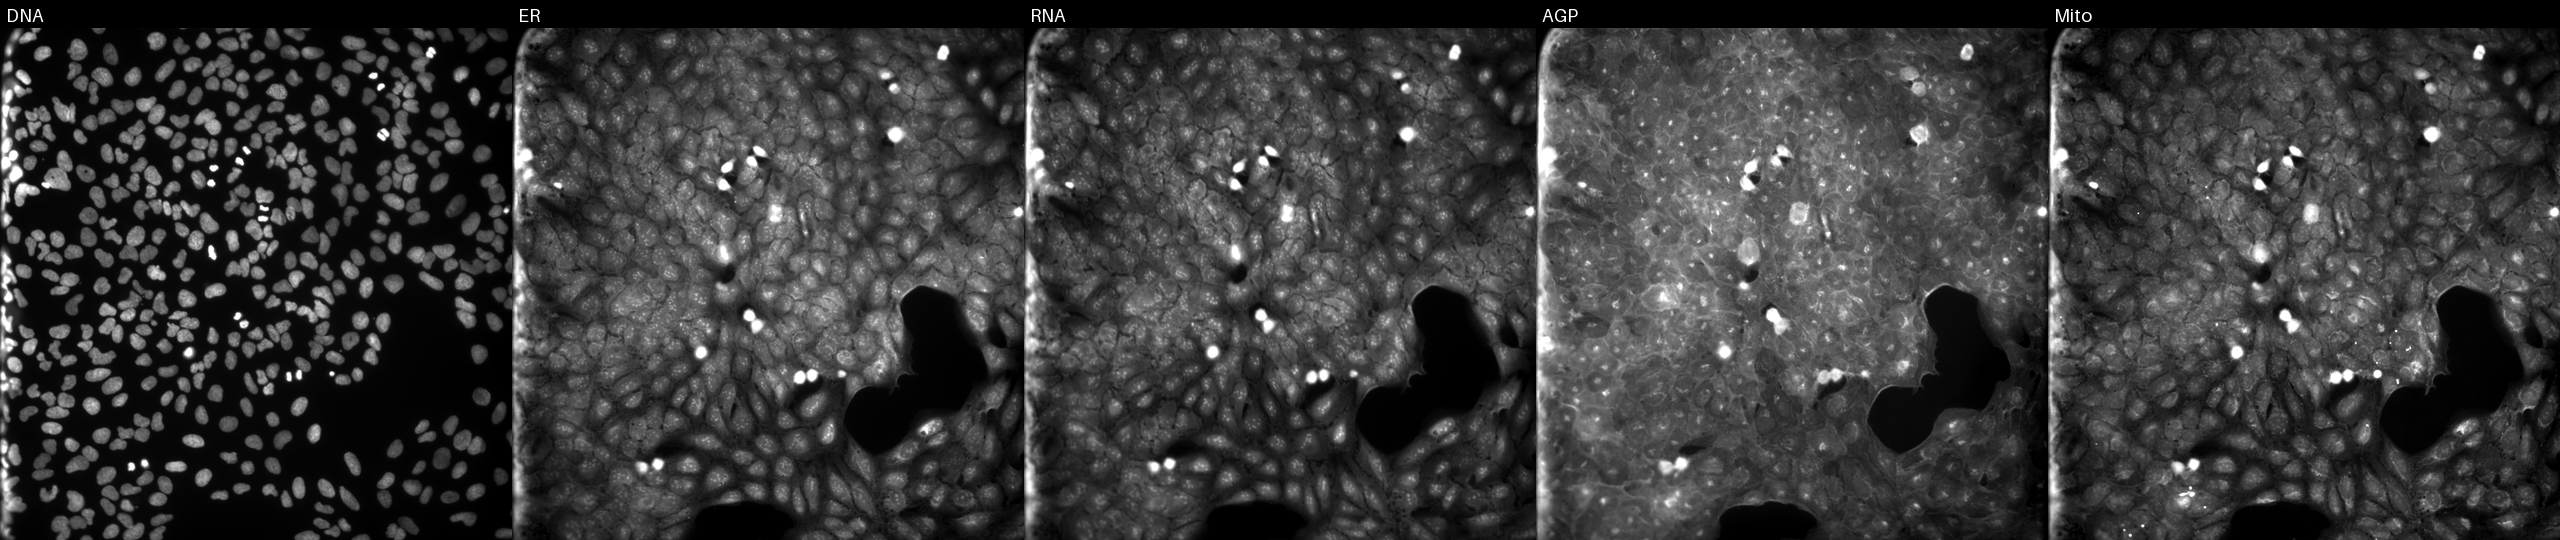
Five-channel Cell Painting image of U2OS cells treated with a small-molecule compound (InChIKey SDJNQWDTASSSCU-UHFFFAOYSA-N). The five panels, left to right, show Hoechst 33342, concanavalin A, SYTO 14, phalloidin and WGA, MitoTracker. Source 9, plate GR00003382, well T13.